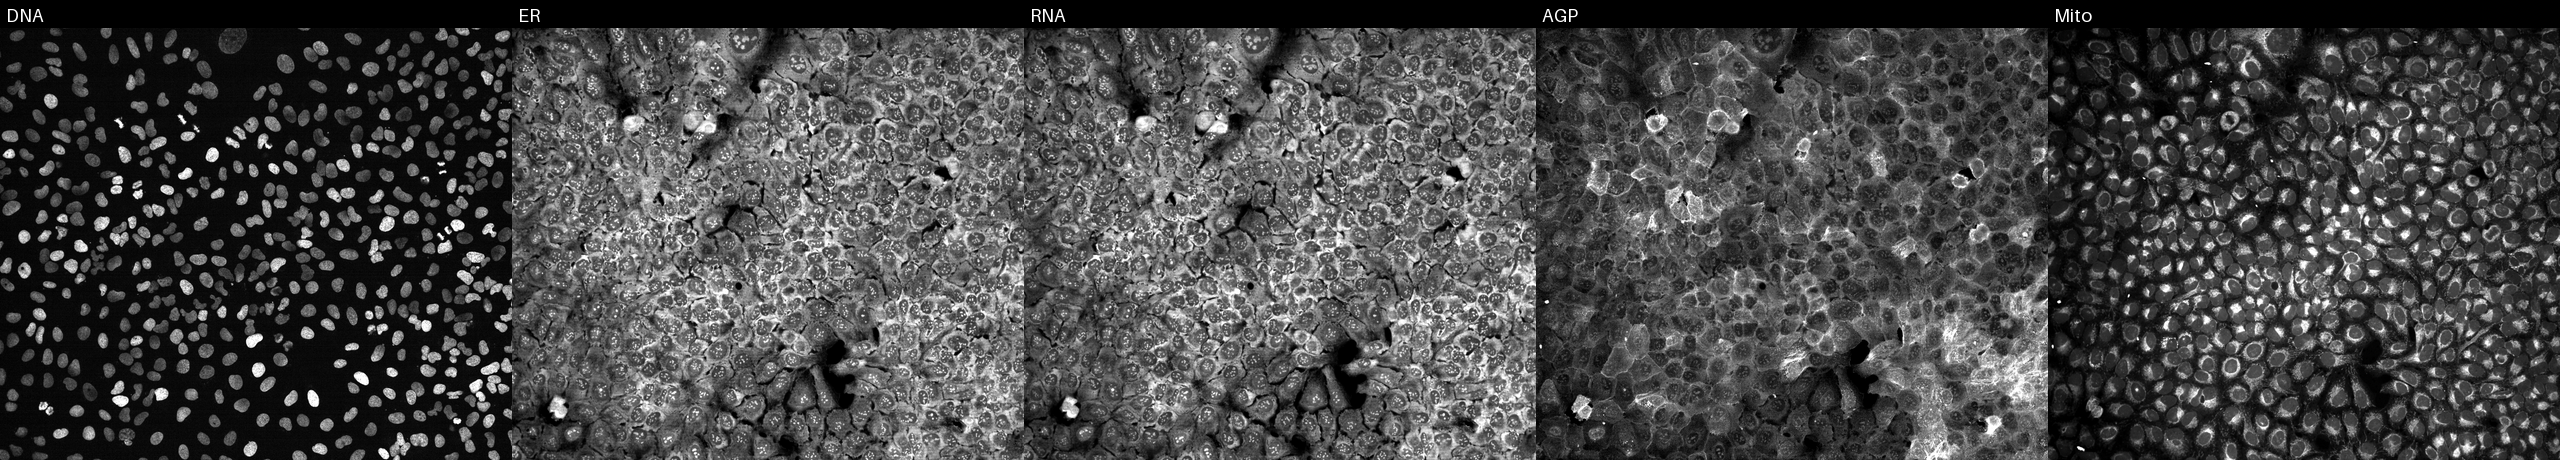
High-content fluorescence microscopy (Cell Painting). Cell line: U2OS. Perturbation: with DCT knocked out by CRISPR (JUMP id JCP2022_801698). The five panels, left to right, show DNA, ER, RNA, AGP, and Mito.